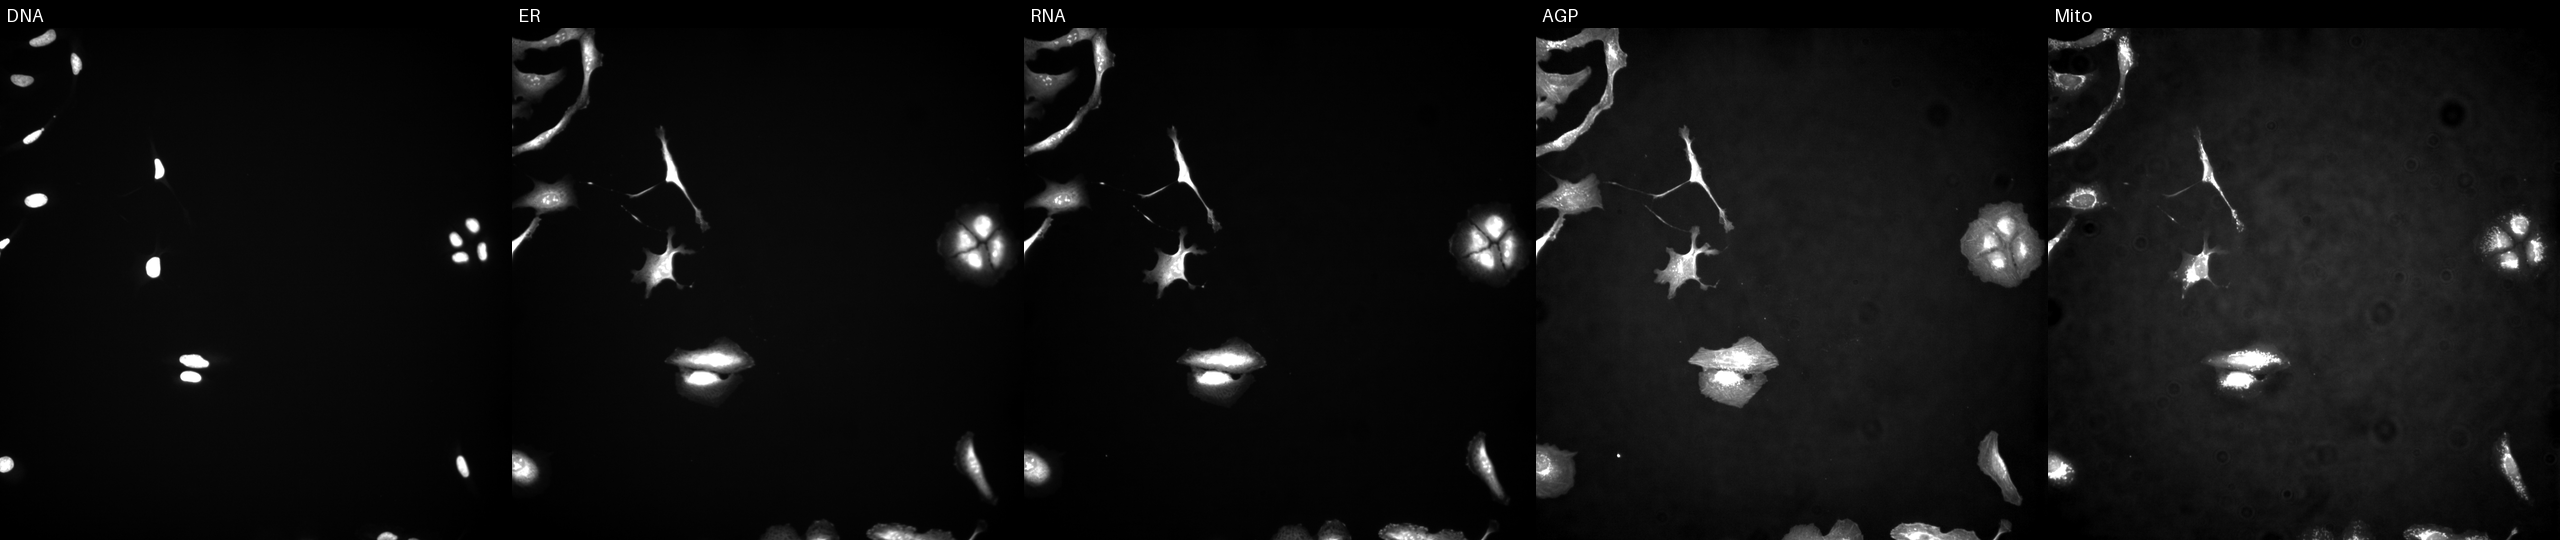
From left to right: DNA (nuclei); ER (endoplasmic reticulum); RNA (nucleoli and cytoplasmic RNA); AGP (actin cytoskeleton, Golgi, and plasma membrane); Mito (mitochondria). U2OS osteosarcoma cells with SSX4 overexpressed (ORF) (JUMP id JCP2022_906553). Cell Painting assay, JUMP-CP dataset. Source 4, plate BR00117035, well K23.